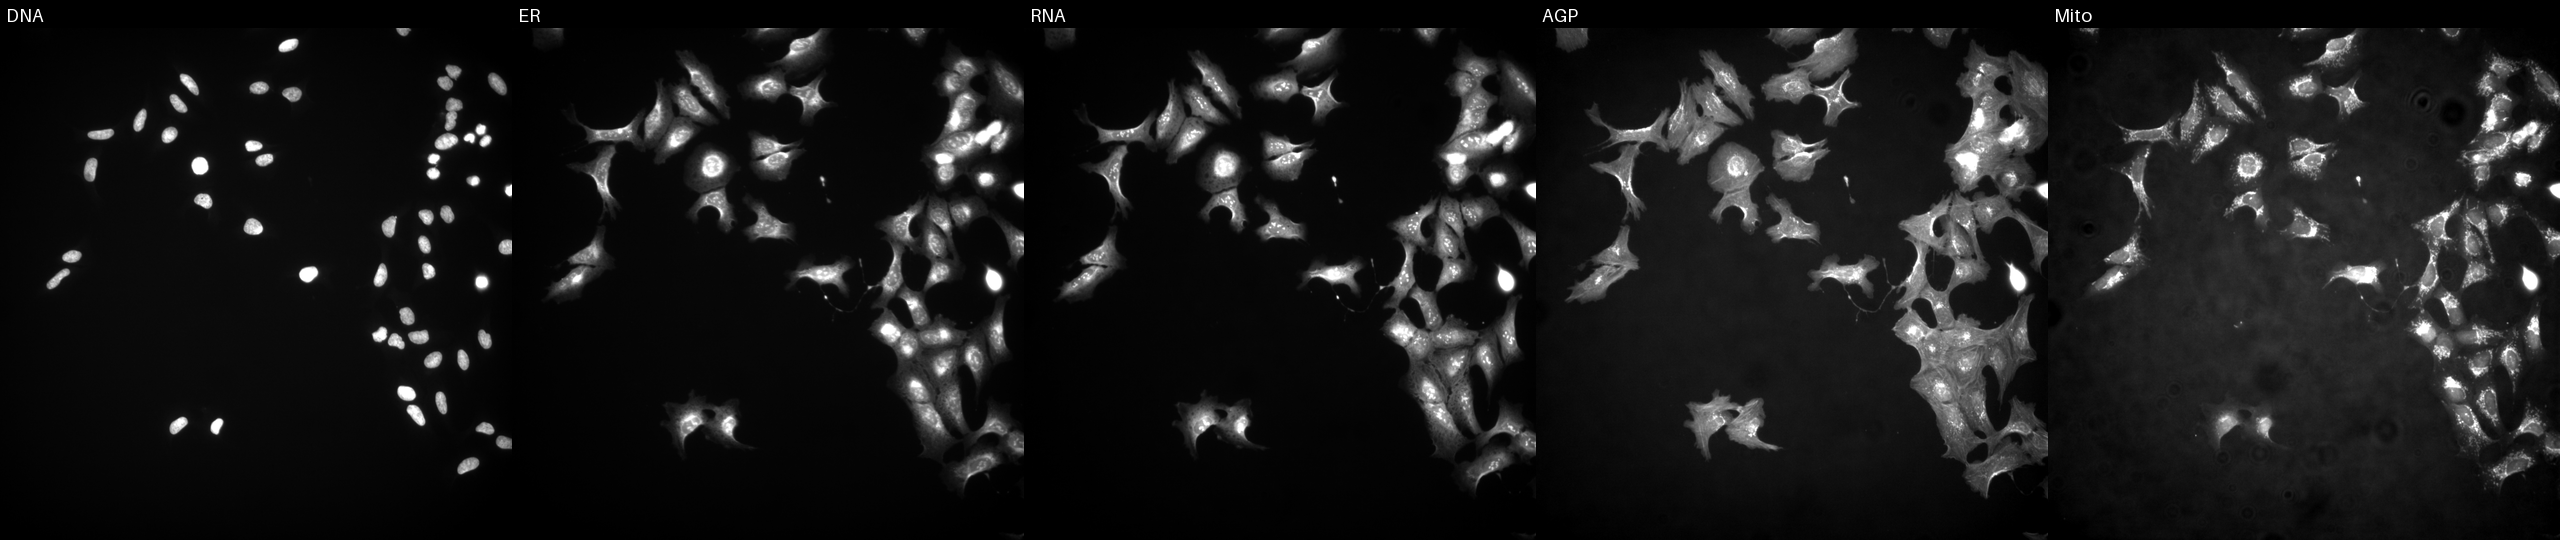
Five-channel Cell Painting image of U2OS cells transduced with an ORF construct for H2BC11. Panels show, left to right, DNA (nuclei); ER (endoplasmic reticulum); RNA (nucleoli and cytoplasmic RNA); AGP (actin cytoskeleton, Golgi, and plasma membrane); Mito (mitochondria). Source 4, plate BR00123509, well P13.